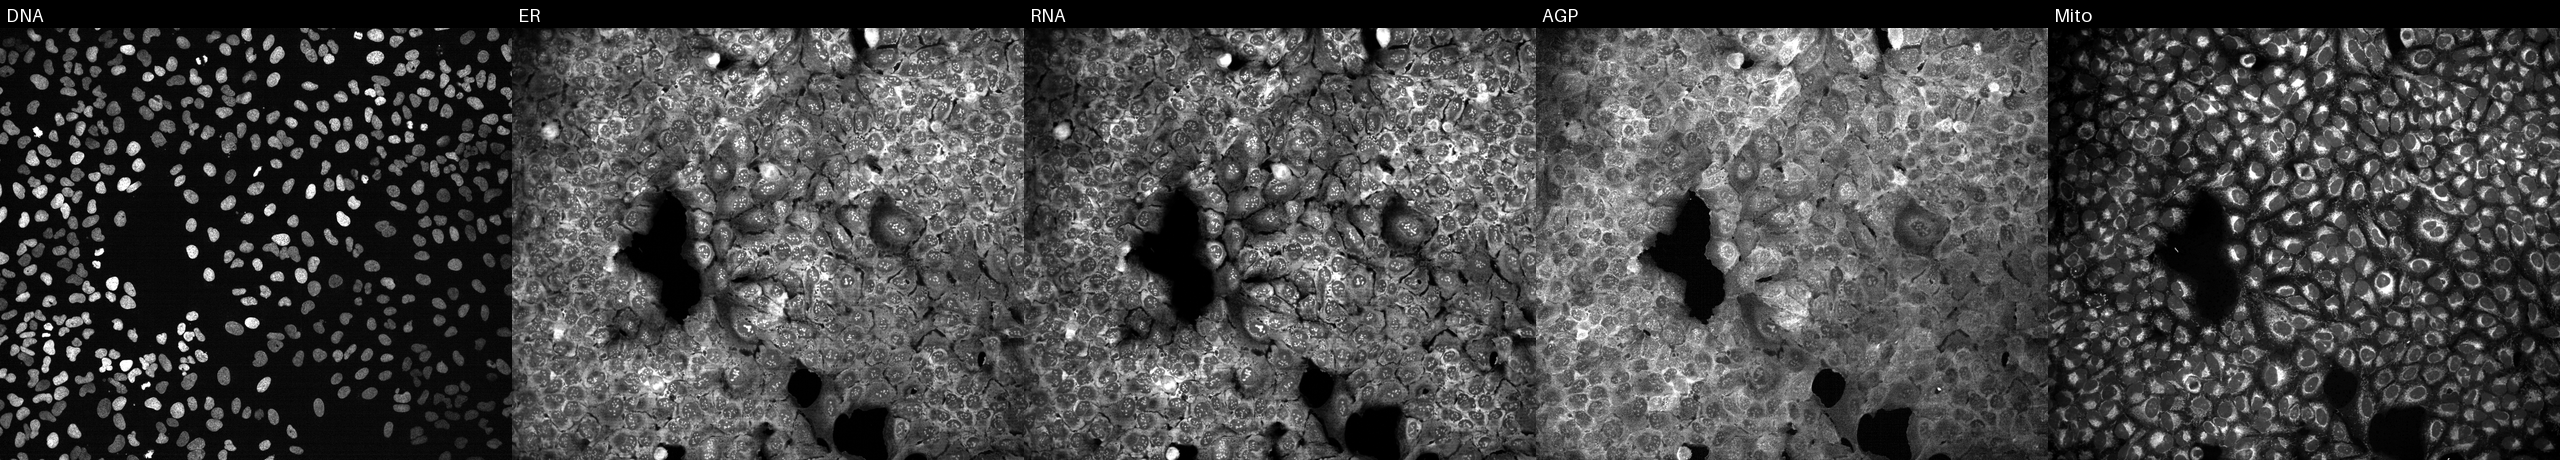
Channels (left→right): Hoechst 33342, concanavalin A, SYTO 14, phalloidin and WGA, MitoTracker. U2OS osteosarcoma cells following CRISPR knockout of SIRT3. Cell Painting assay, JUMP-CP dataset. Source 13, plate CP-CC9-R3-02, well M18.